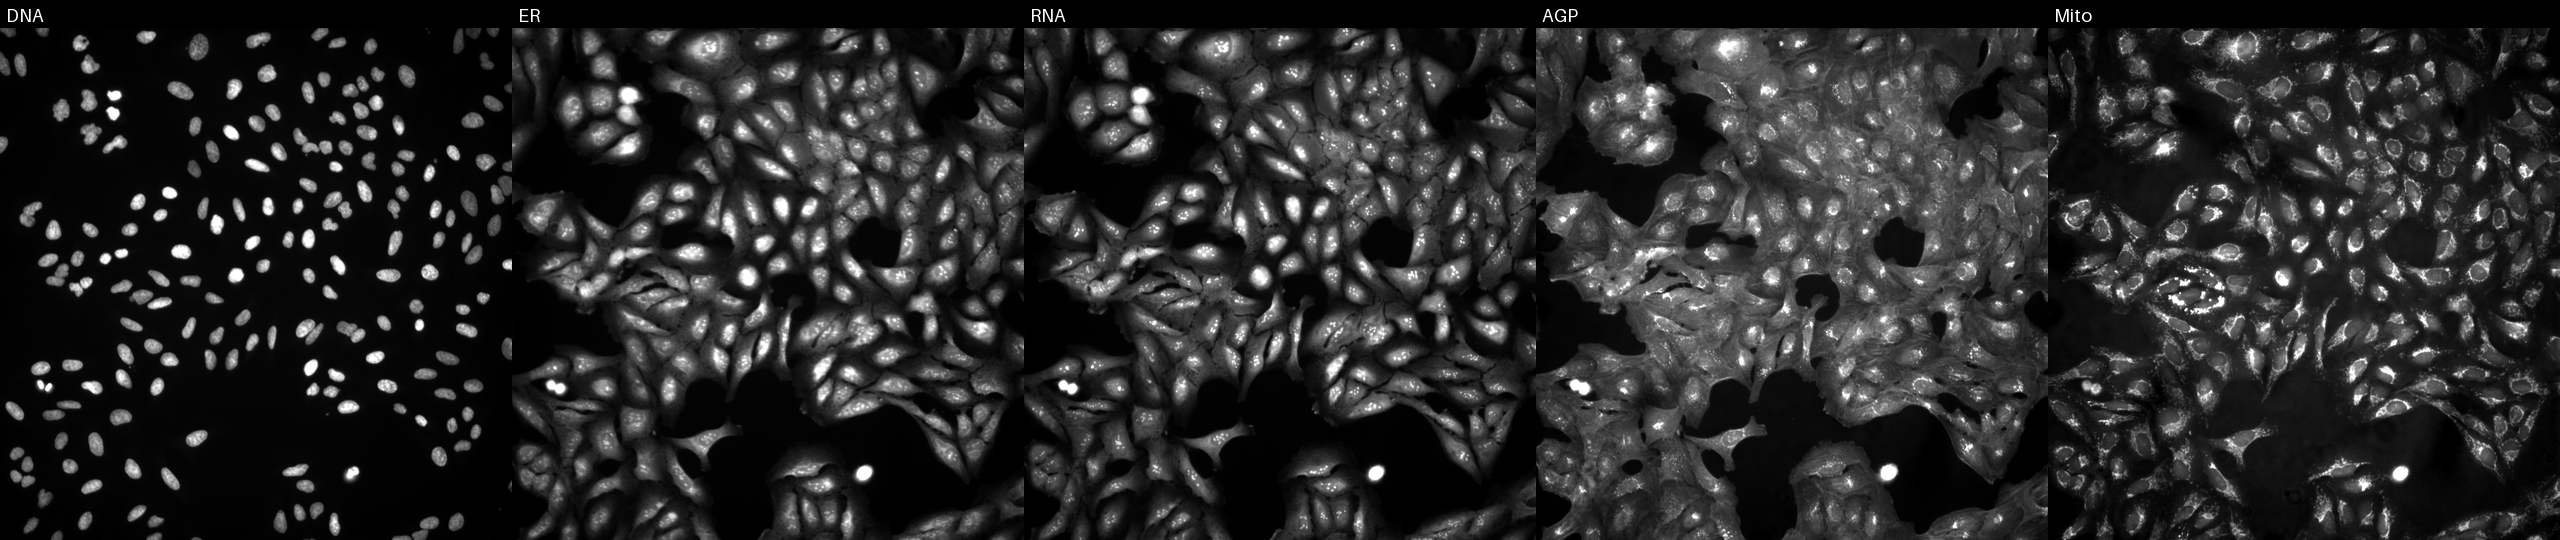
JUMP Cell Painting — ORF plate. U2OS cells untreated (empty-well control). The five panels, left to right, show DNA (nuclei); ER (endoplasmic reticulum); RNA (nucleoli and cytoplasmic RNA); AGP (actin cytoskeleton, Golgi, and plasma membrane); Mito (mitochondria).